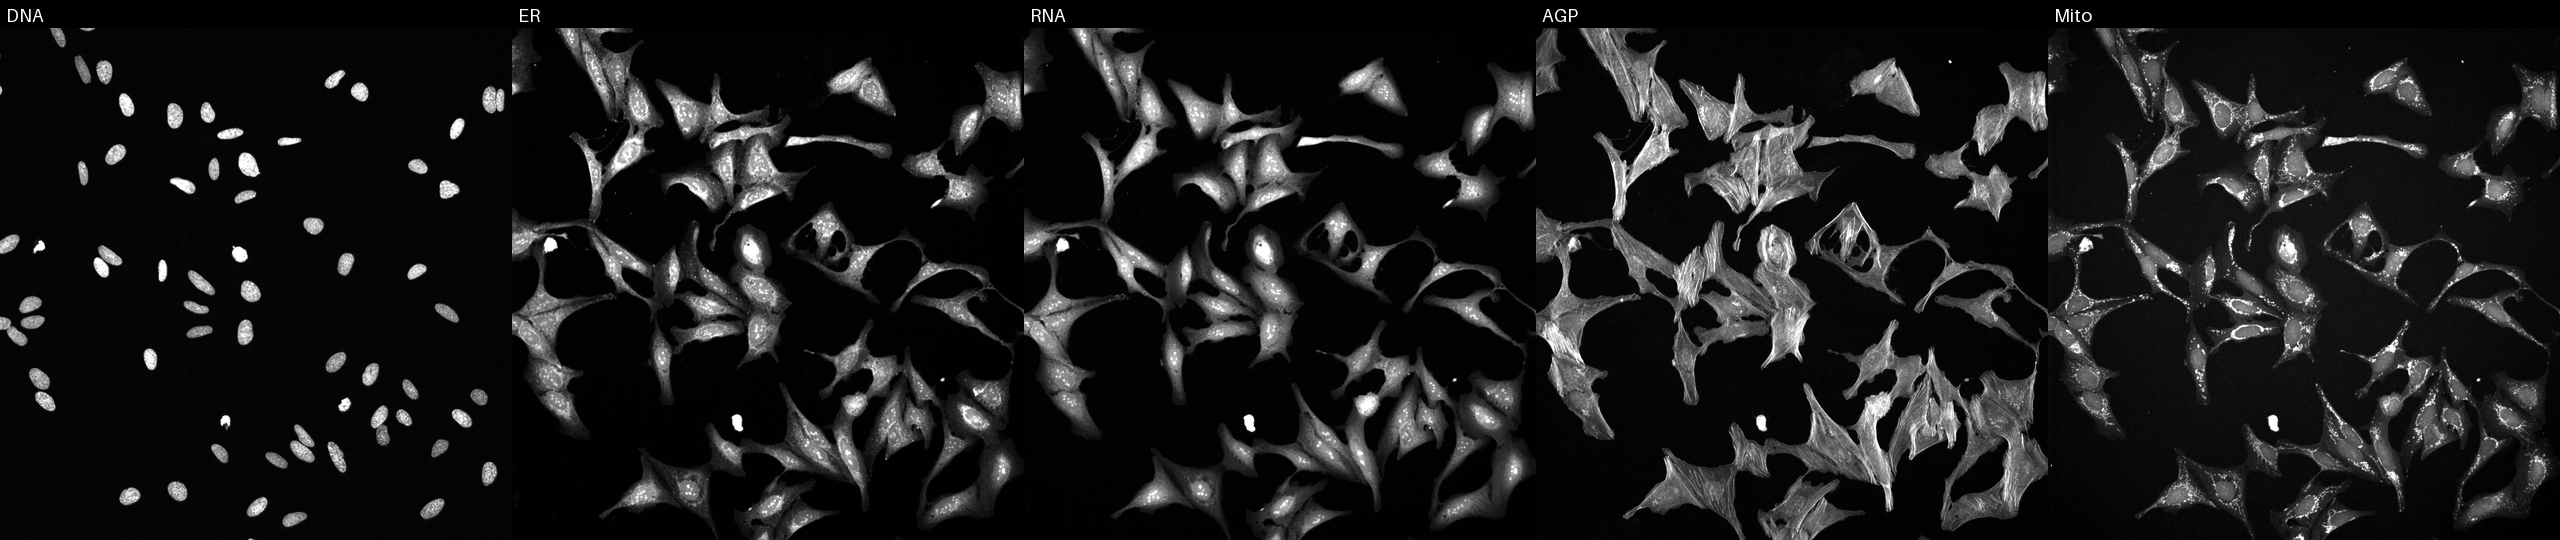
High-content fluorescence microscopy (Cell Painting). Cell line: U2OS. Perturbation: exposed to a small-molecule compound (InChIKey YPHMISFOHDHNIV-UHFFFAOYSA-N) [SMILES: CC1CC(C)C(=O)C(C(O)CC2CC(=O)NC(=O)C2)C1]. Channels (left→right): DNA, ER, RNA, AGP, and Mito.